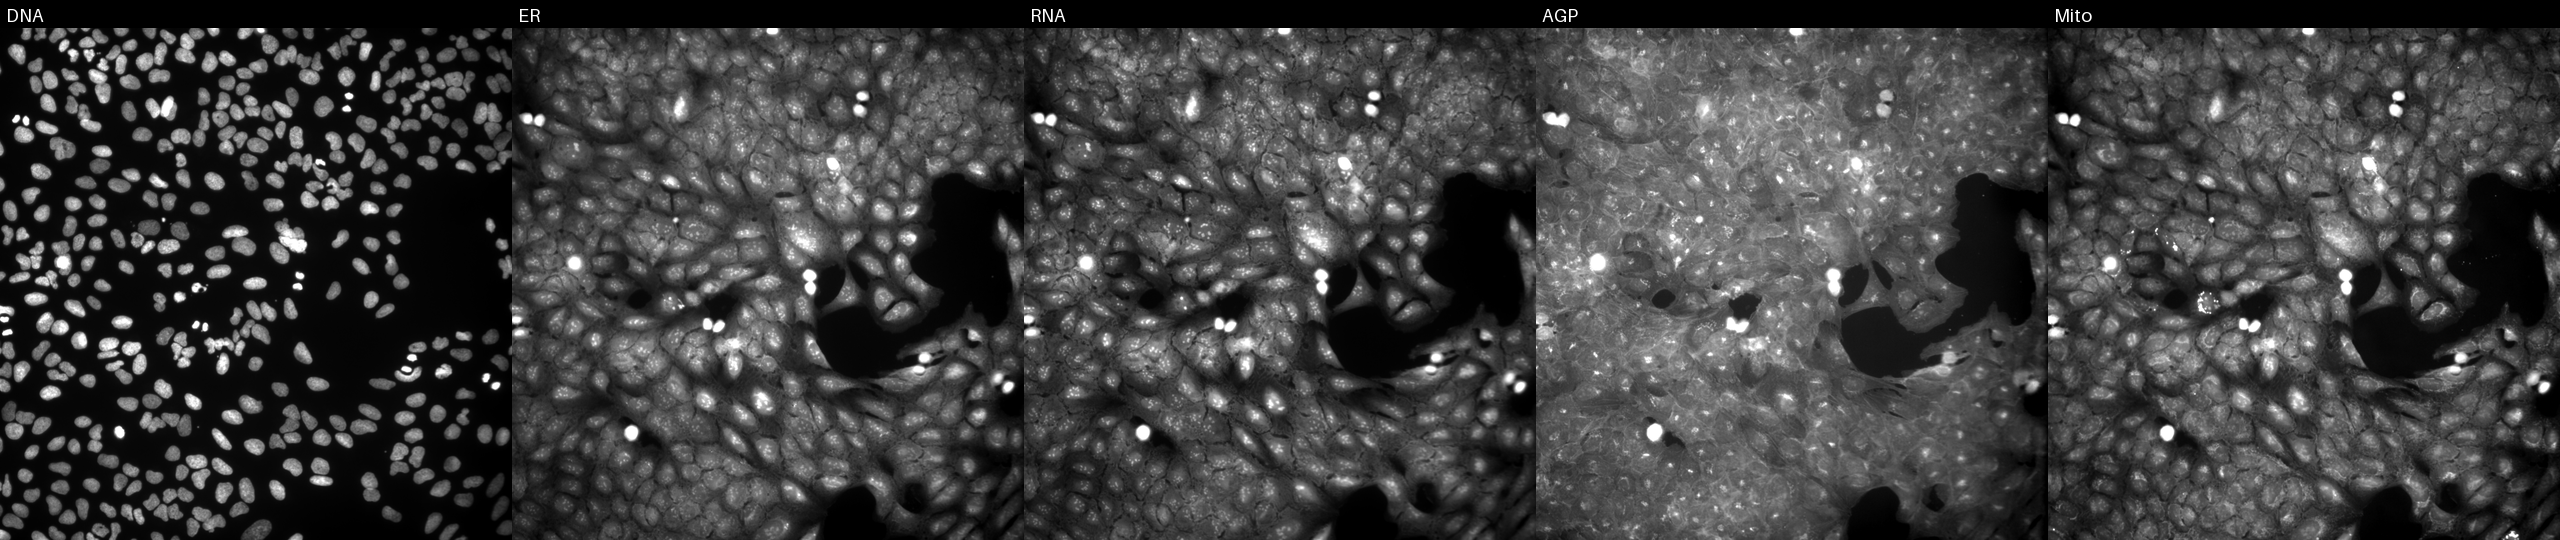
U2OS cells, Cell Painting assay, treated with a small-molecule compound (InChIKey XZPVFOMCNMUUGJ-UHFFFAOYSA-N) (JUMP id JCP2022_107083). Channels (left→right): Hoechst 33342, concanavalin A, SYTO 14, phalloidin and WGA, MitoTracker. Each panel is percentile-stretched 16-bit fluorescence. Source 9, plate GR00003381, well L39.